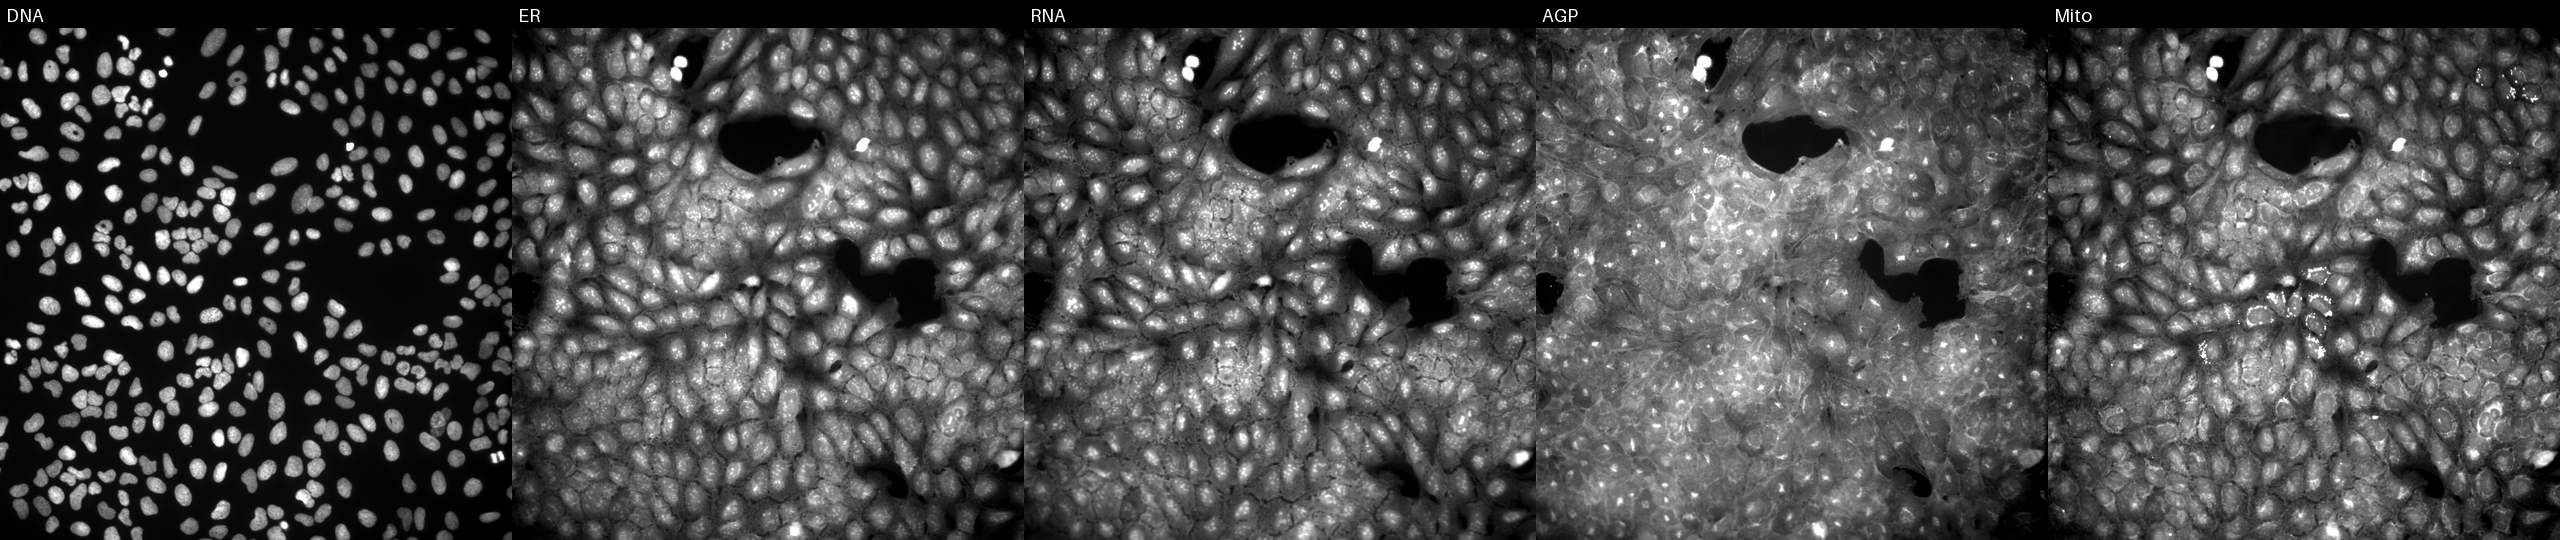
High-content fluorescence microscopy (Cell Painting). Cell line: U2OS. Perturbation: exposed to a small-molecule compound (InChIKey FQGDAIFIVMXXFL-UHFFFAOYSA-N) (JUMP id JCP2022_022262). From left to right: Hoechst 33342, concanavalin A, SYTO 14, phalloidin and WGA, MitoTracker.